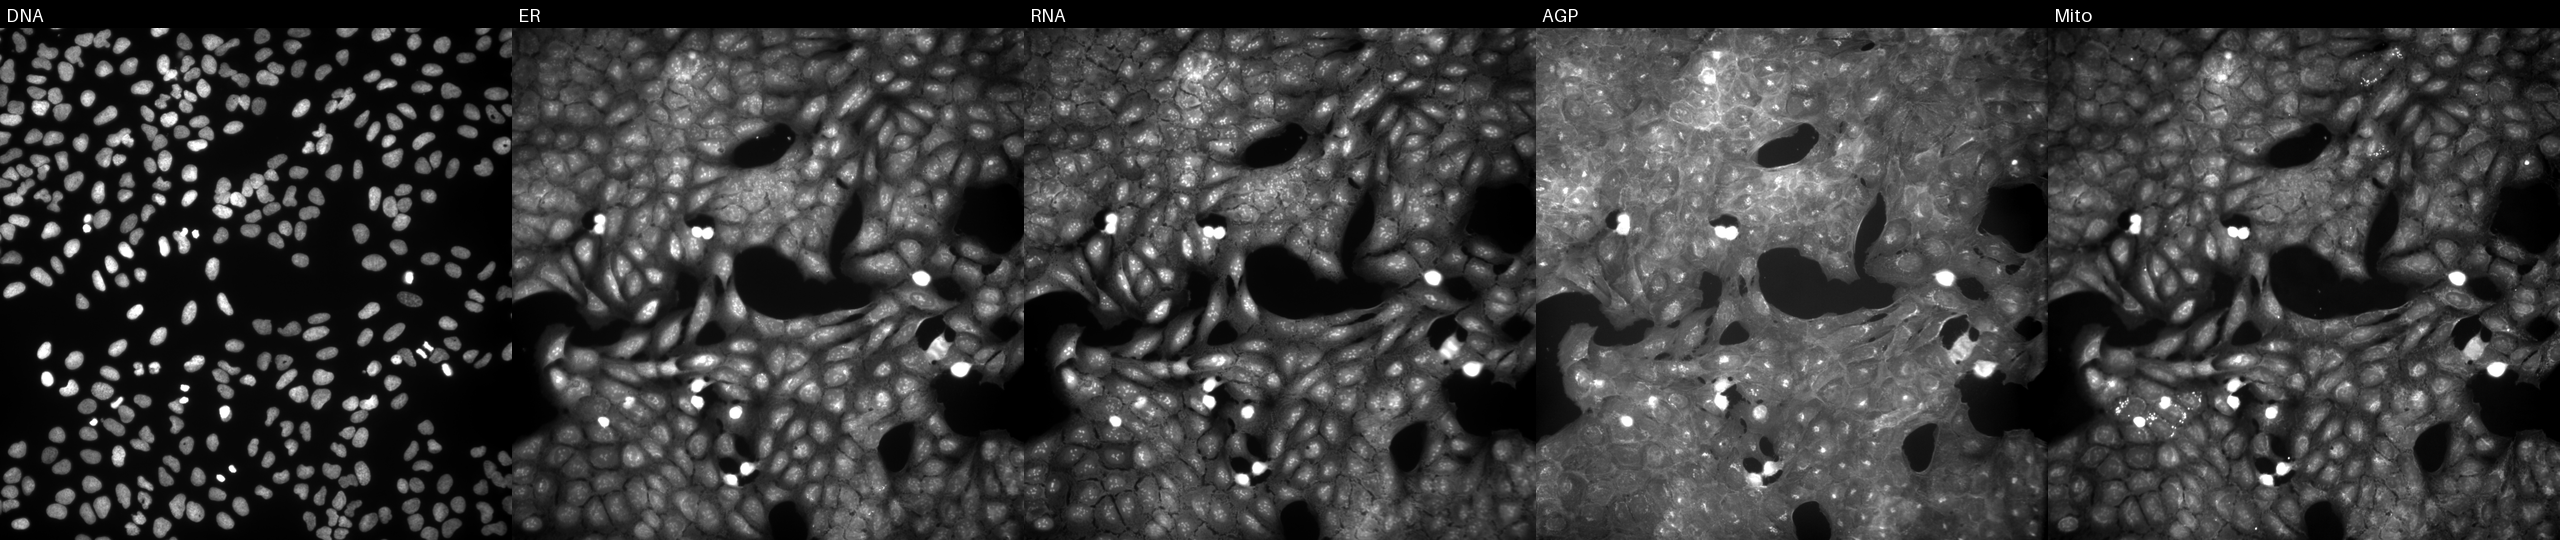
U2OS cells, Cell Painting assay, perturbed with a small-molecule compound (InChIKey IHDYBRFHBGJXHU-UHFFFAOYSA-N). The five panels, left to right, show DNA (nuclei); ER (endoplasmic reticulum); RNA (nucleoli and cytoplasmic RNA); AGP (actin cytoskeleton, Golgi, and plasma membrane); Mito (mitochondria). Each panel is percentile-stretched 16-bit fluorescence. Source 9, plate GR00003381, well J40.